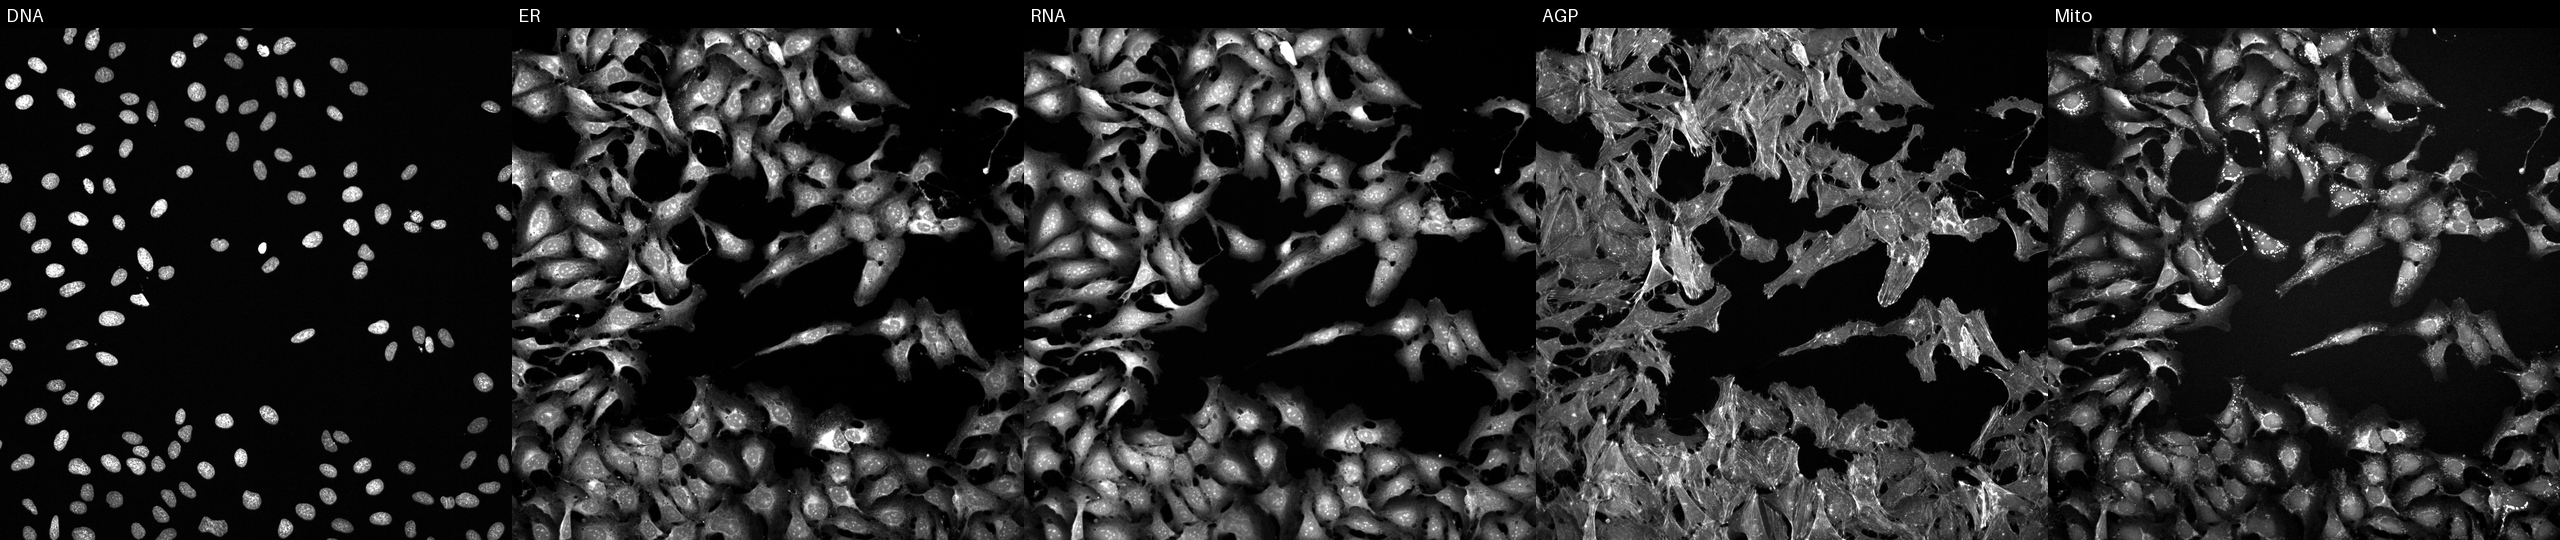
JUMP Cell Painting — TARGET2 plate. U2OS cells exposed to the positive-control compound FK-866. Channels (left→right): DNA (nuclei); ER (endoplasmic reticulum); RNA (nucleoli and cytoplasmic RNA); AGP (actin cytoskeleton, Golgi, and plasma membrane); Mito (mitochondria).